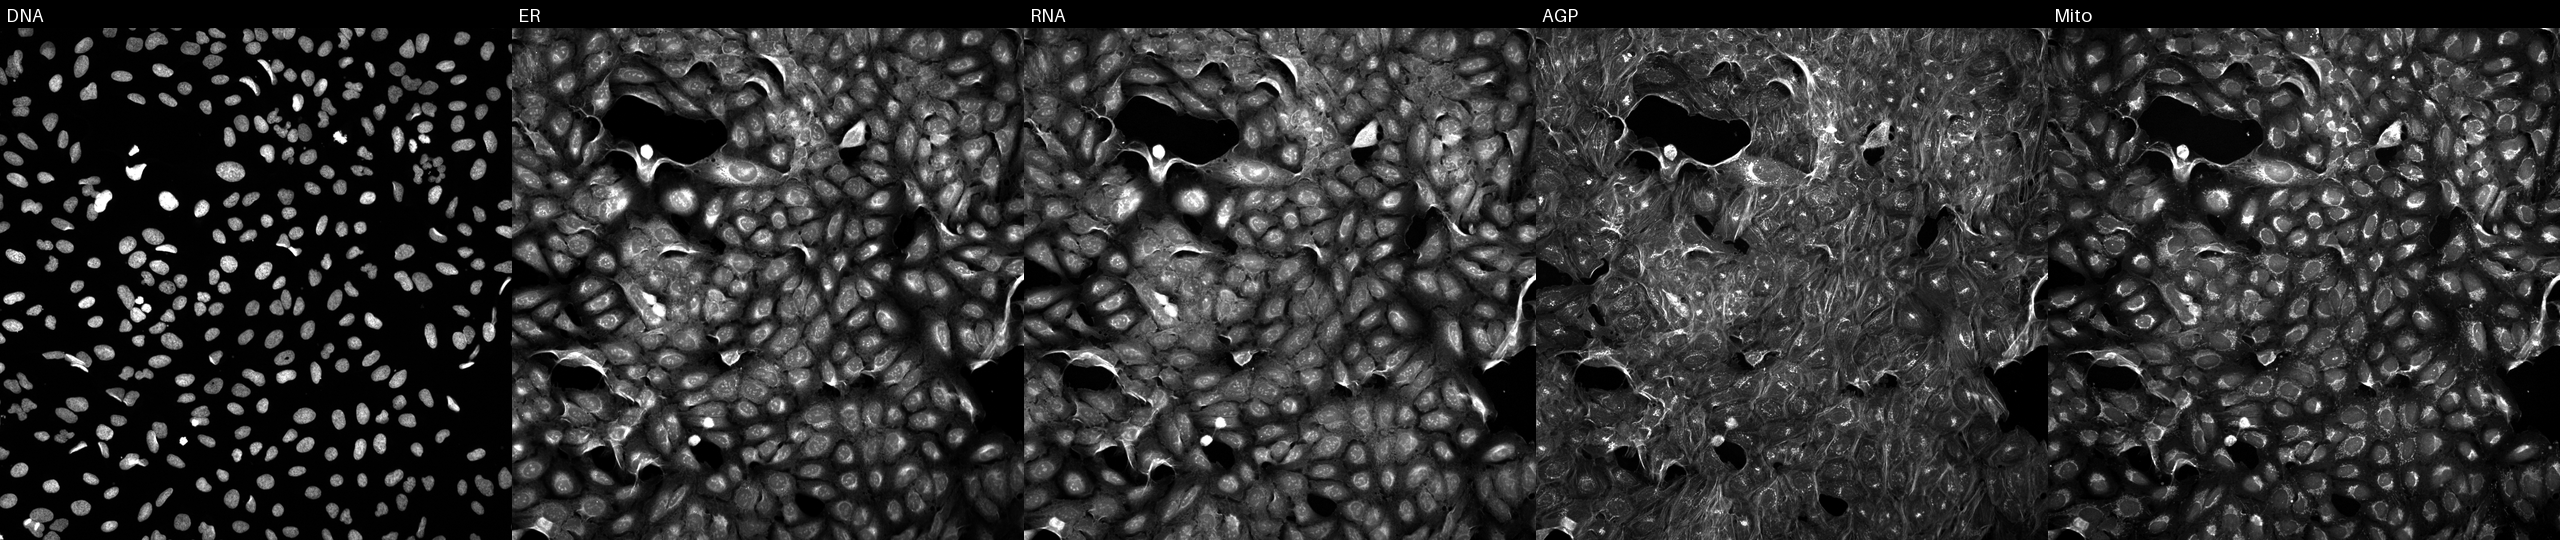
From left to right: DNA, ER, RNA, AGP, and Mito. U2OS osteosarcoma cells exposed to DMSO alone as a negative control. Cell Painting assay, JUMP-CP dataset. Source 5, plate ACPJUM051, well N19.